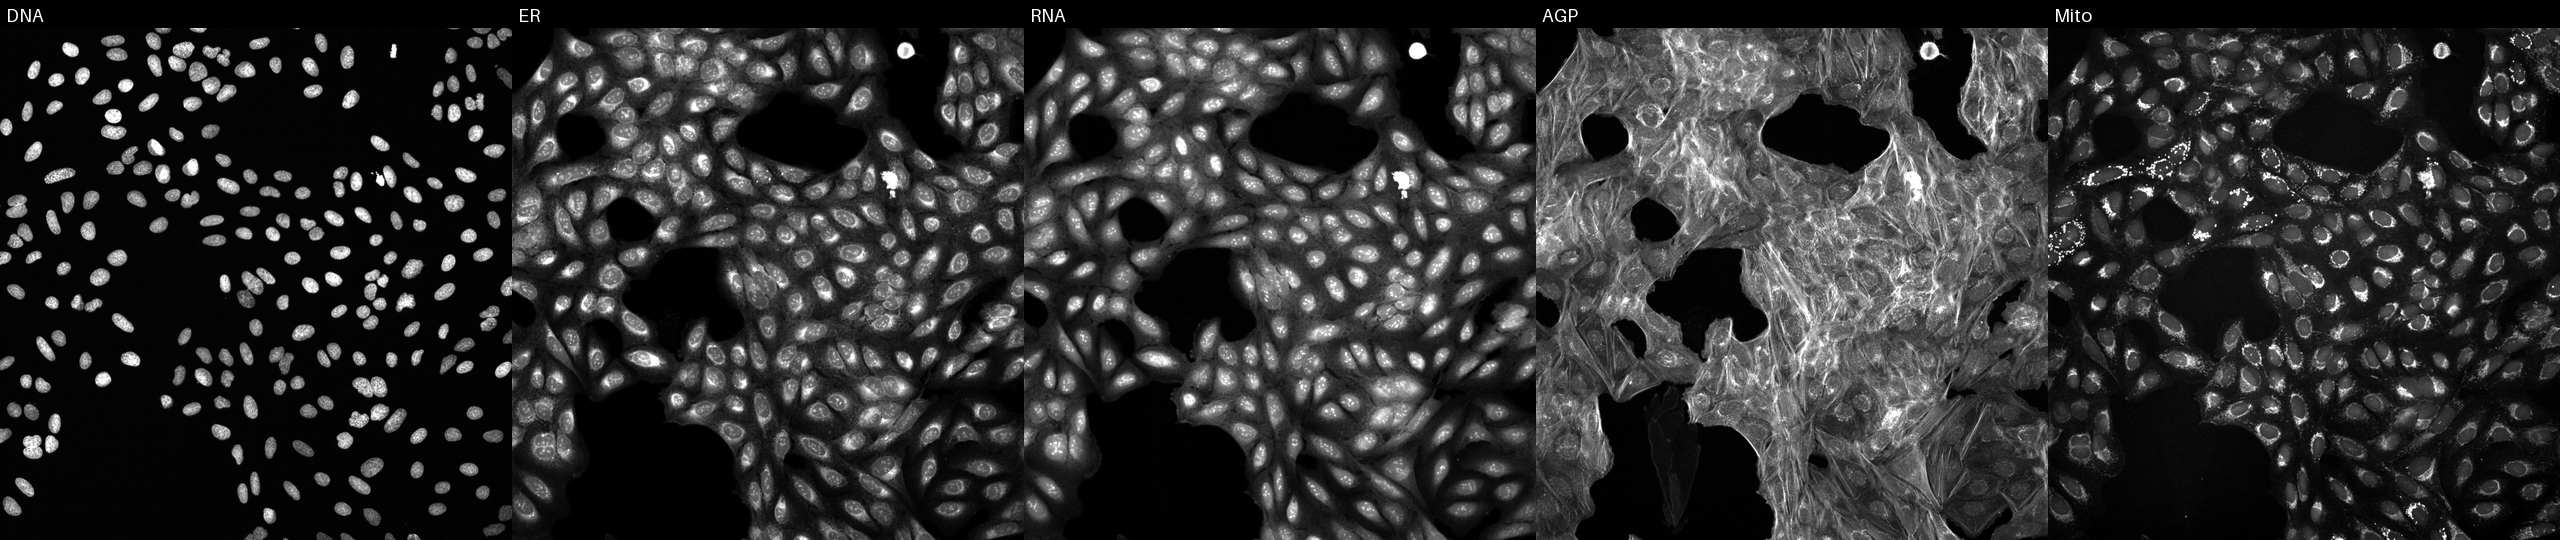
This image strip shows the five Cell Painting channels for a single field of U2OS cells exposed to a small-molecule compound (InChIKey KCAAQTFZCYLGIC-UHFFFAOYSA-N) (JUMP id JCP2022_043635). From left to right: DNA (nuclei); ER (endoplasmic reticulum); RNA (nucleoli and cytoplasmic RNA); AGP (actin cytoskeleton, Golgi, and plasma membrane); Mito (mitochondria).